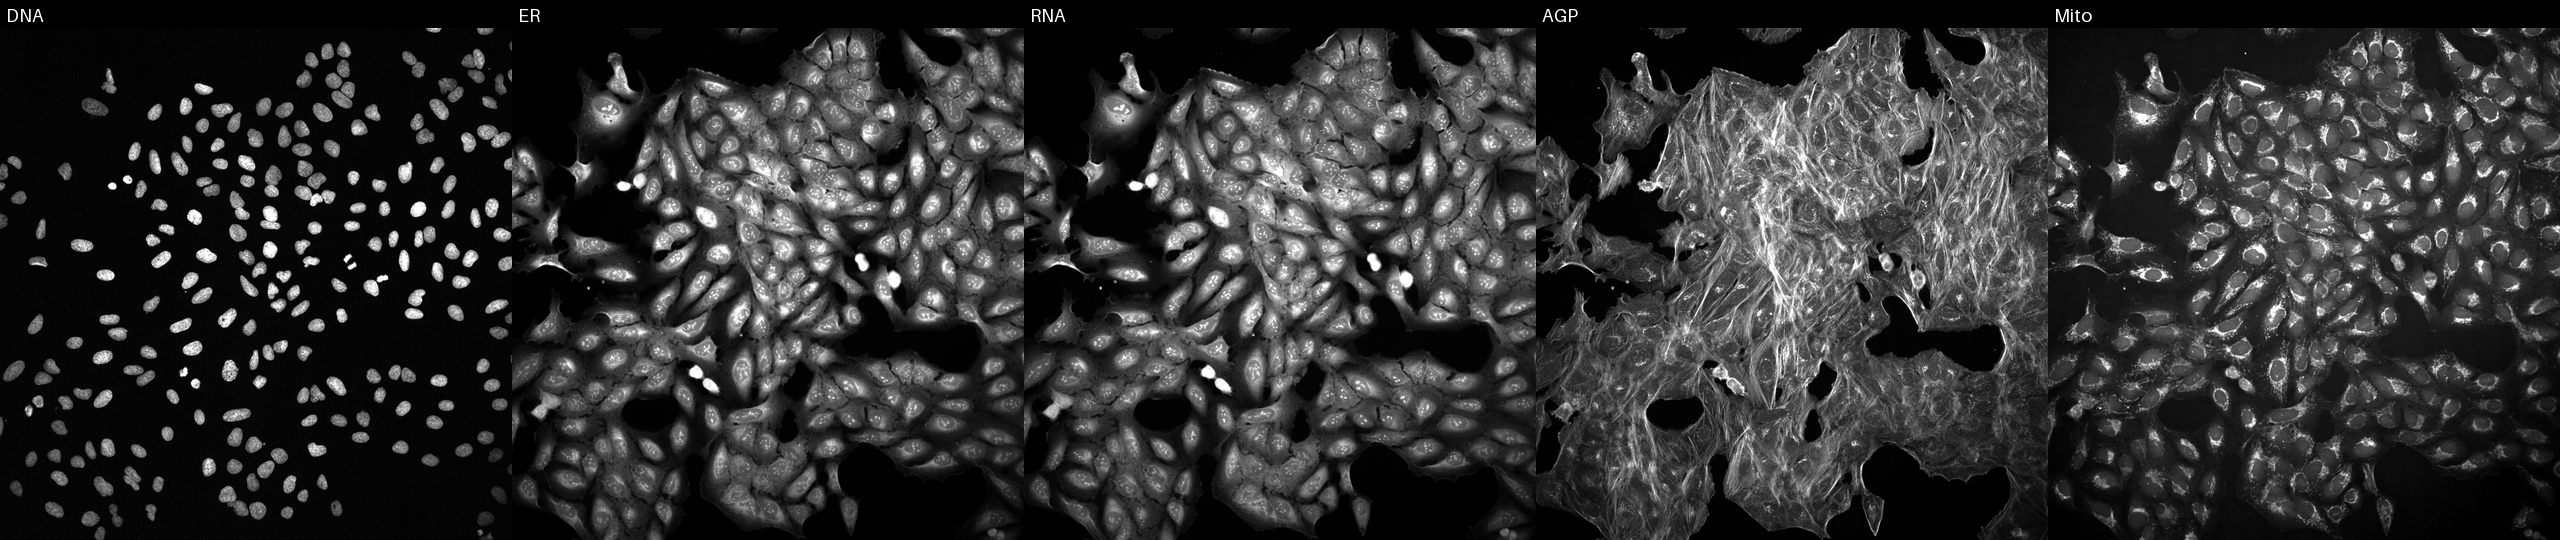
High-content fluorescence microscopy (Cell Painting). Cell line: U2OS. Perturbation: with an unidentified perturbation (not annotated in JUMP metadata). From left to right: DNA (nuclei); ER (endoplasmic reticulum); RNA (nucleoli and cytoplasmic RNA); AGP (actin cytoskeleton, Golgi, and plasma membrane); Mito (mitochondria).